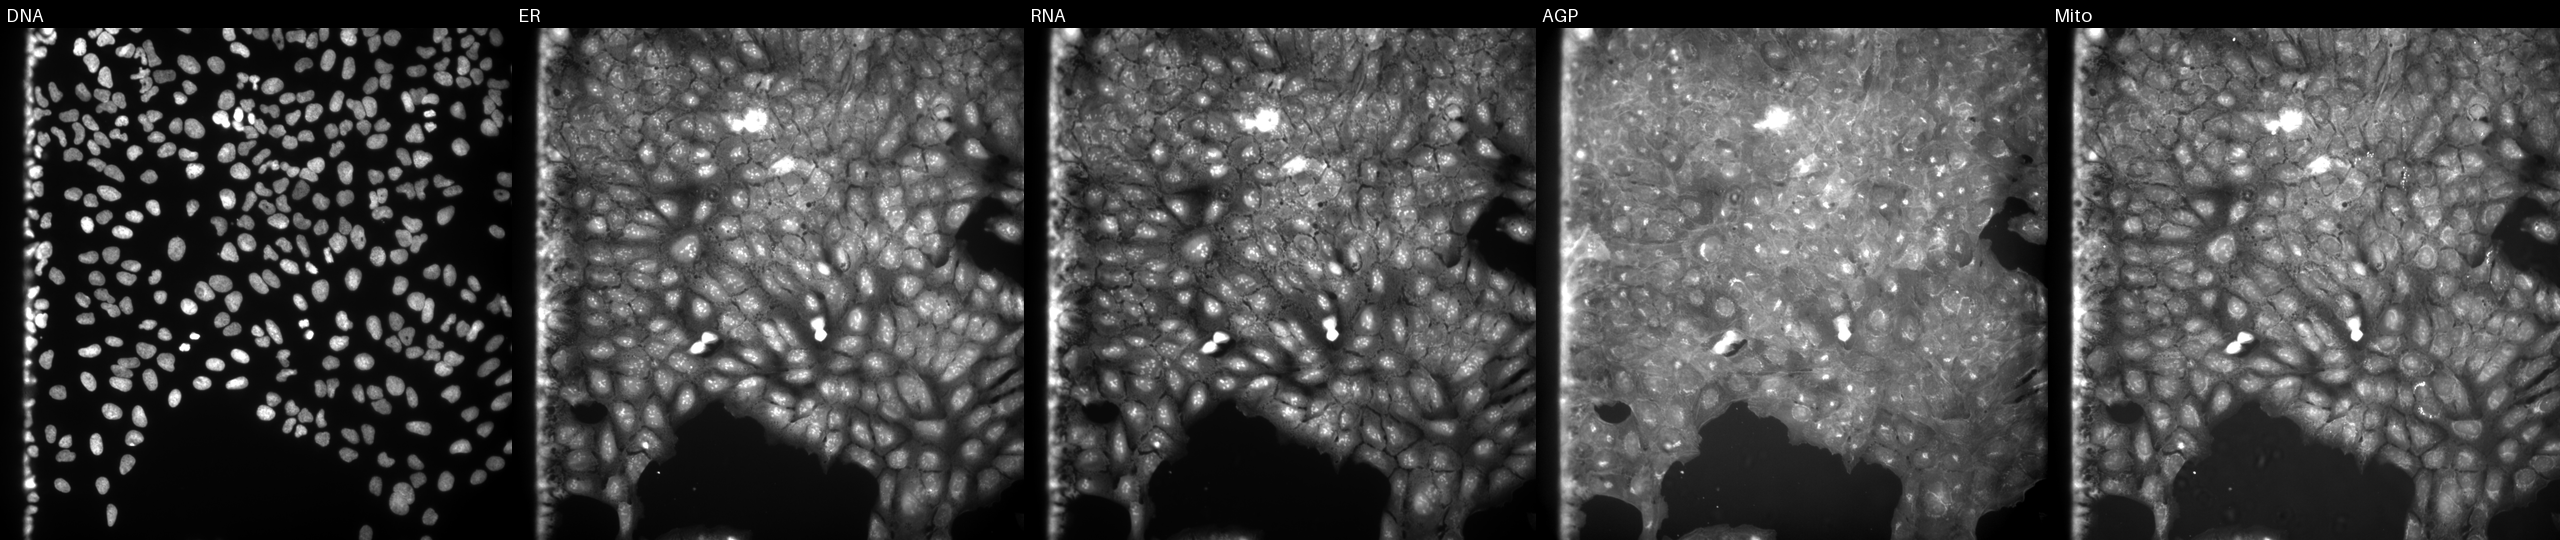
High-content fluorescence microscopy (Cell Painting). Cell line: U2OS. Perturbation: treated with a small-molecule compound (InChIKey GGWGWDRCGRSWFF-UHFFFAOYSA-N) [SMILES: Cc1ccc2[nH]c(O)c(C3=NC(=S)NC3=O)c2c1]. Panels show, left to right, Hoechst 33342, concanavalin A, SYTO 14, phalloidin and WGA, MitoTracker. Source 9, plate GR00003382, well F11.